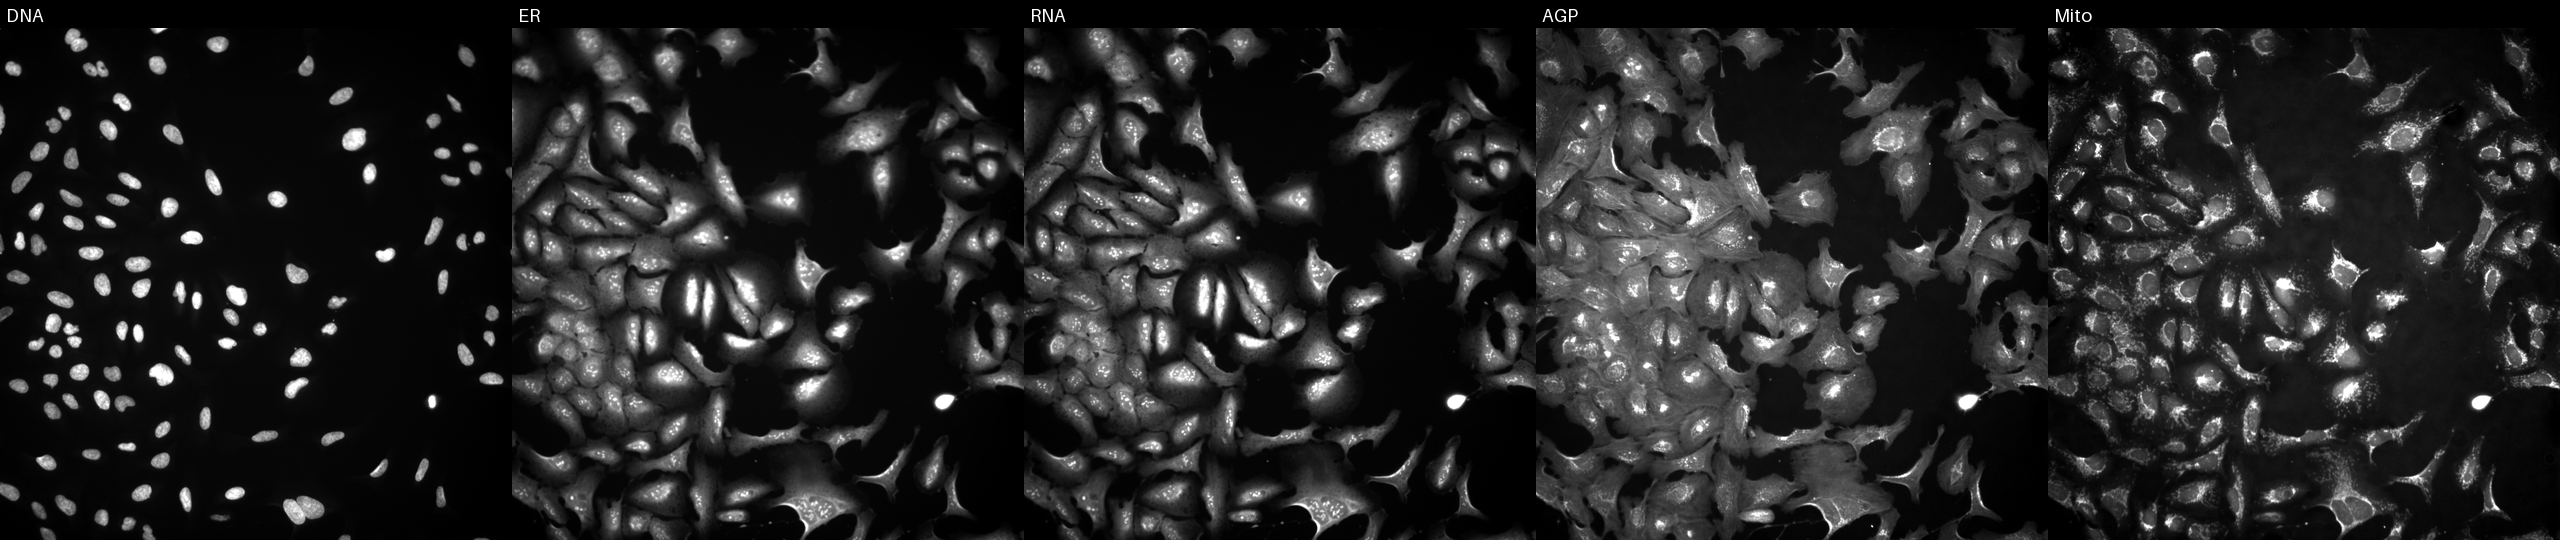
U2OS cells, Cell Painting assay, with ZNF433 overexpressed (ORF). From left to right: DNA (nuclei); ER (endoplasmic reticulum); RNA (nucleoli and cytoplasmic RNA); AGP (actin cytoskeleton, Golgi, and plasma membrane); Mito (mitochondria). Each panel is percentile-stretched 16-bit fluorescence.